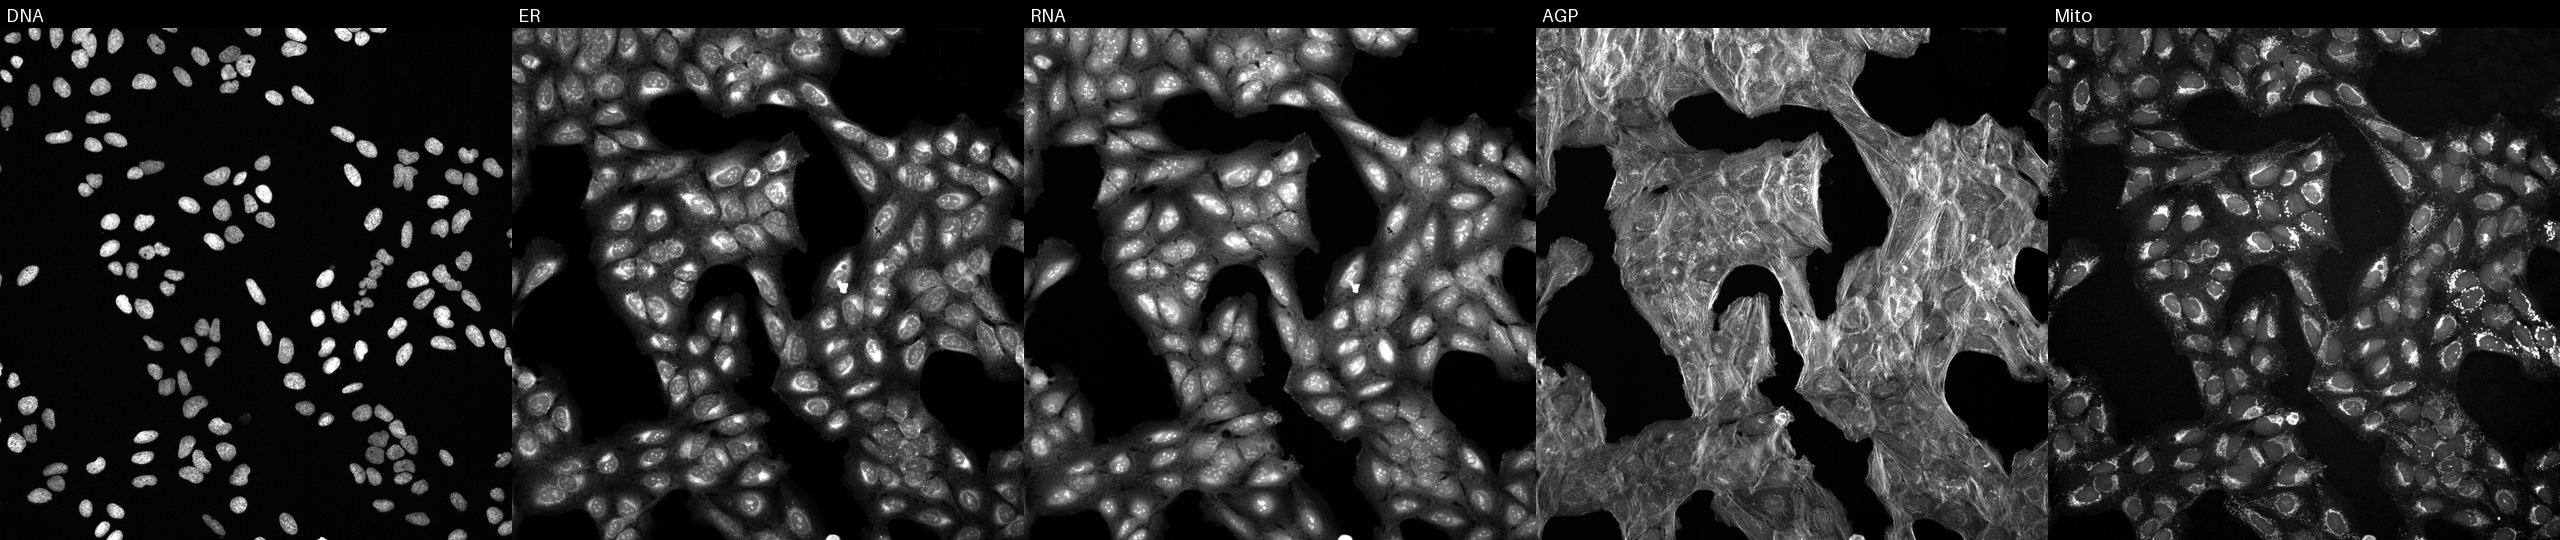
Five-channel Cell Painting image of U2OS cells treated with a small-molecule compound (JUMP id JCP2022_062592). From left to right: DNA (nuclei); ER (endoplasmic reticulum); RNA (nucleoli and cytoplasmic RNA); AGP (actin cytoskeleton, Golgi, and plasma membrane); Mito (mitochondria).